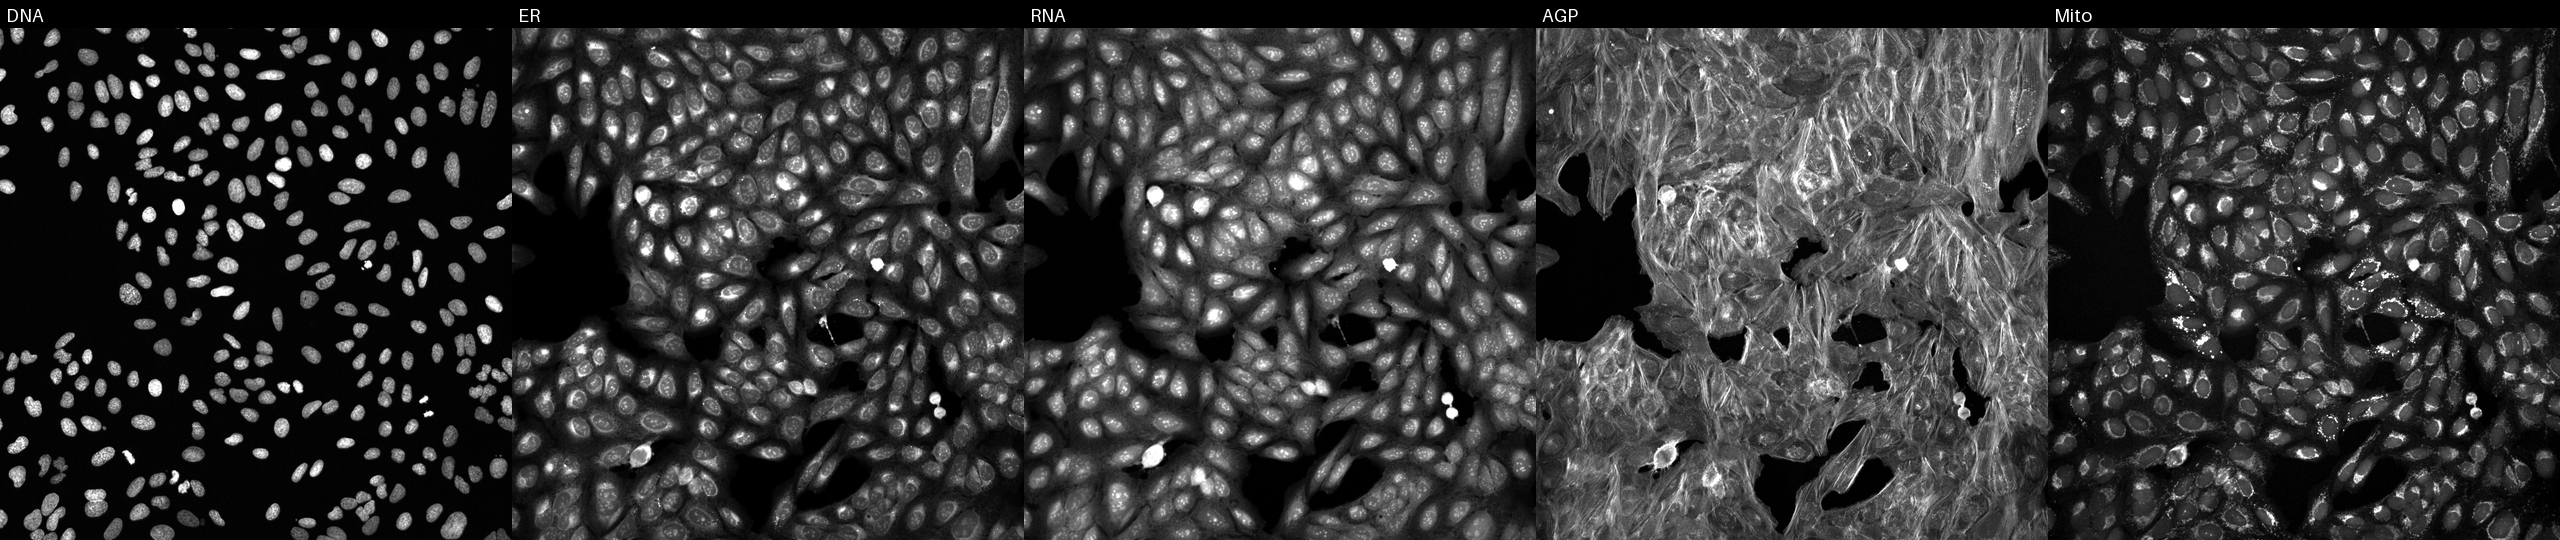
U2OS cells, Cell Painting assay, exposed to DMSO alone as a negative control (JUMP id JCP2022_033924). Panels show, left to right, DNA, ER, RNA, AGP, and Mito. Each panel is percentile-stretched 16-bit fluorescence.